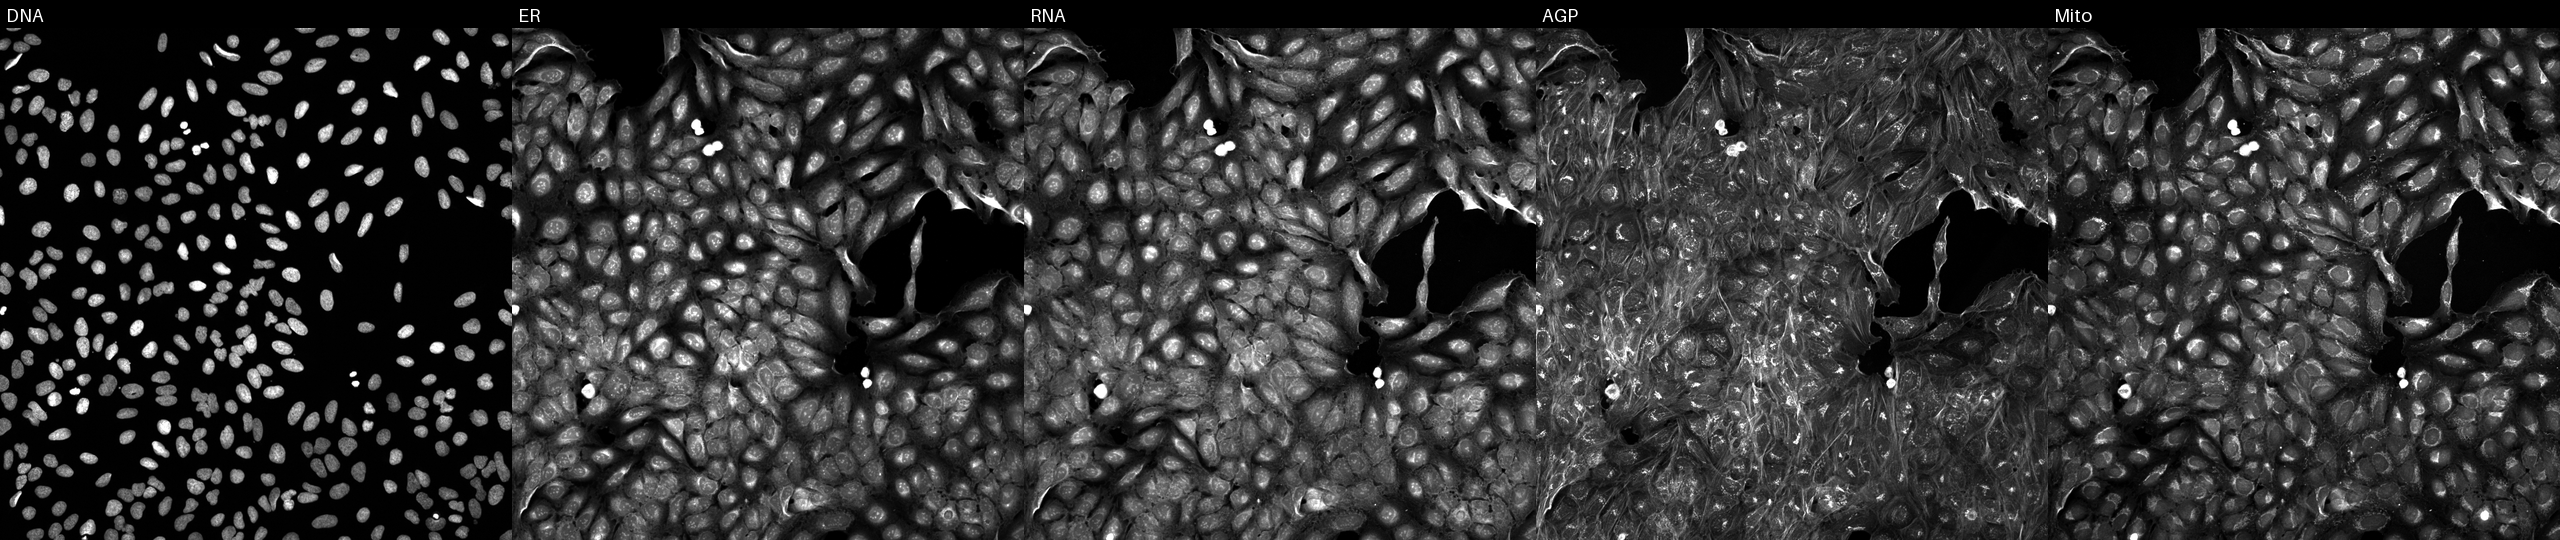
JUMP Cell Painting — COMPOUND plate. U2OS cells treated with a small-molecule compound (InChIKey FJGHEDIGMUHKKT-UHFFFAOYSA-N). Panels show, left to right, DNA (nuclei); ER (endoplasmic reticulum); RNA (nucleoli and cytoplasmic RNA); AGP (actin cytoskeleton, Golgi, and plasma membrane); Mito (mitochondria).